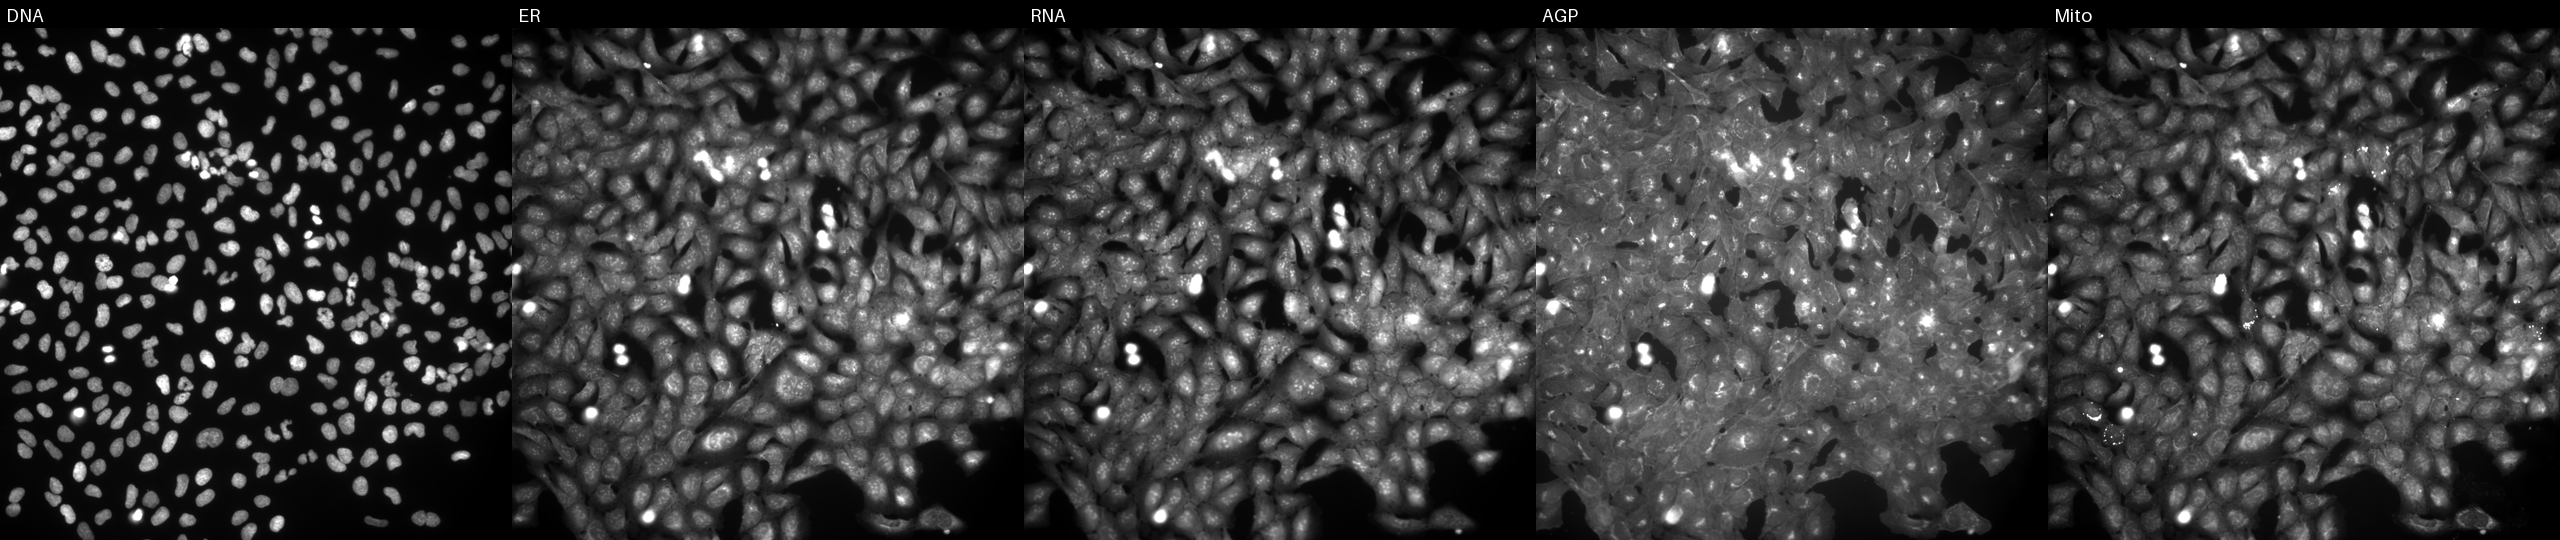
U2OS cells, Cell Painting assay, exposed to the positive-control compound NVS-PAK1-1 (JUMP id JCP2022_064022). Channels (left→right): Hoechst 33342, concanavalin A, SYTO 14, phalloidin and WGA, MitoTracker. Each panel is percentile-stretched 16-bit fluorescence. Source 9, plate GR00003381, well V25.